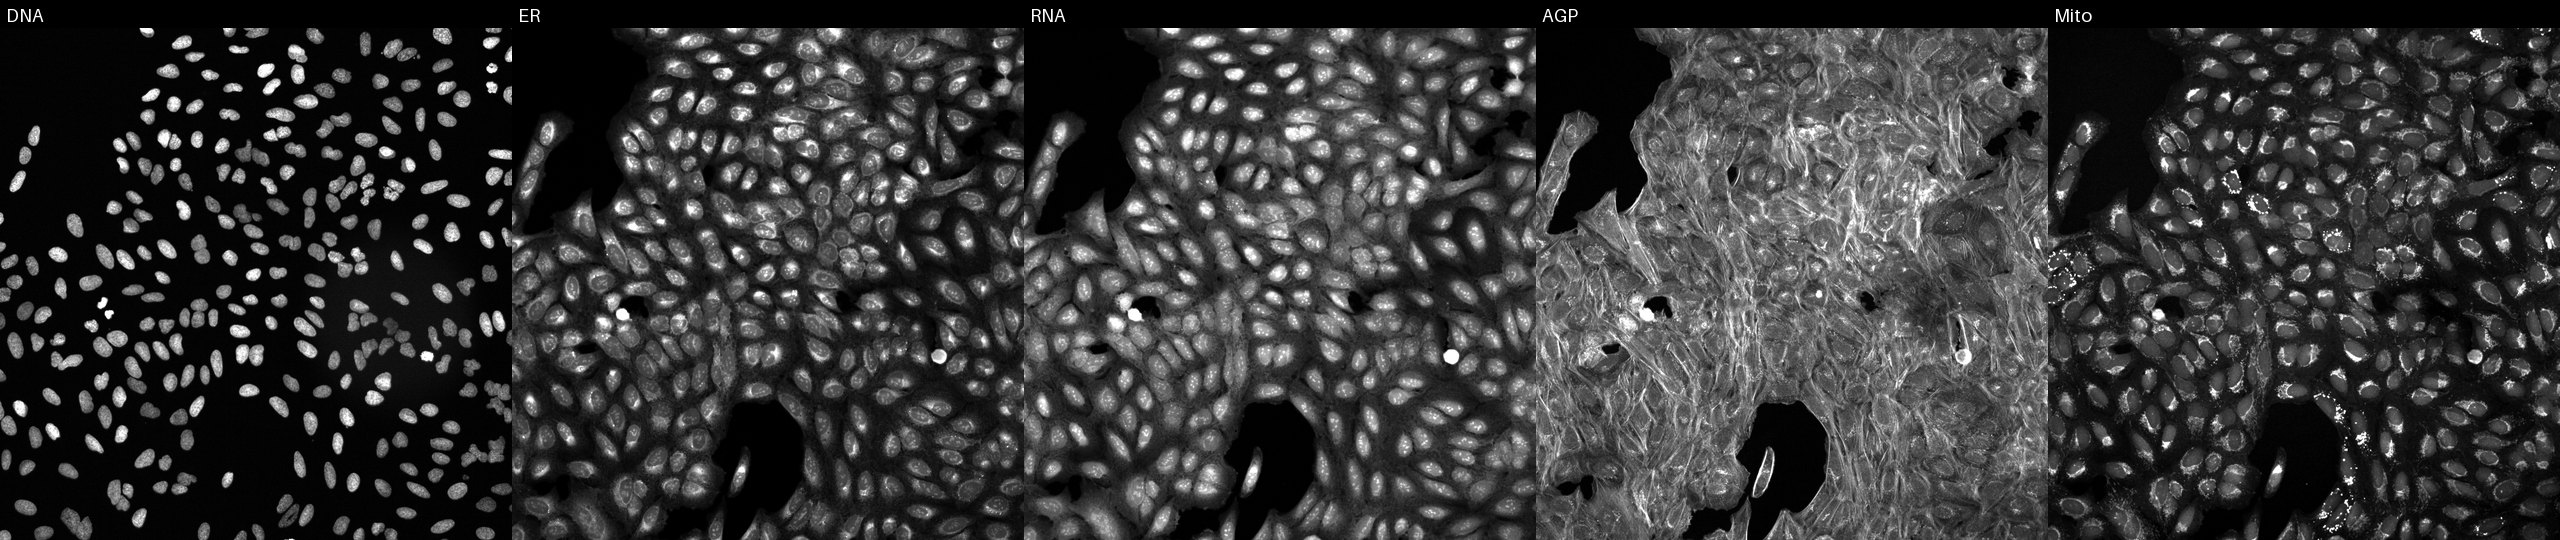
High-content fluorescence microscopy (Cell Painting). Cell line: U2OS. Perturbation: perturbed with a small-molecule compound (InChIKey NZHGWWWHIYHZNX-UHFFFAOYSA-N) (JUMP id JCP2022_062326). The five panels, left to right, show Hoechst 33342, concanavalin A, SYTO 14, phalloidin and WGA, MitoTracker. Source 6, plate 110000294901, well B16.